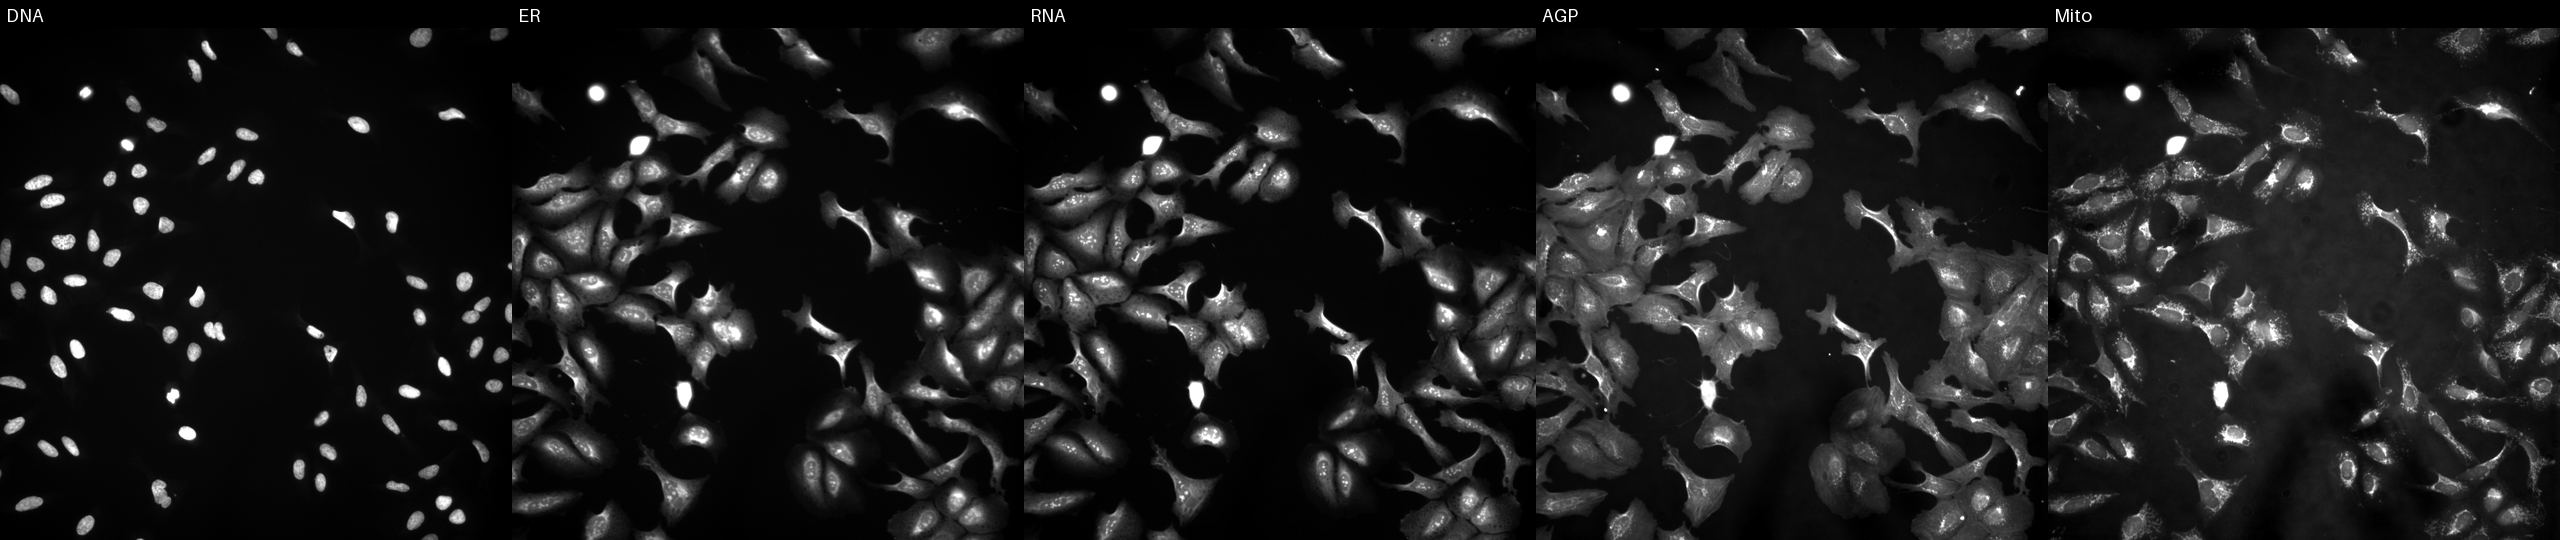
U2OS cells, Cell Painting assay, overexpressing EPB41L2 via ORF transduction. The five panels, left to right, show DNA, ER, RNA, AGP, and Mito. Each panel is percentile-stretched 16-bit fluorescence.